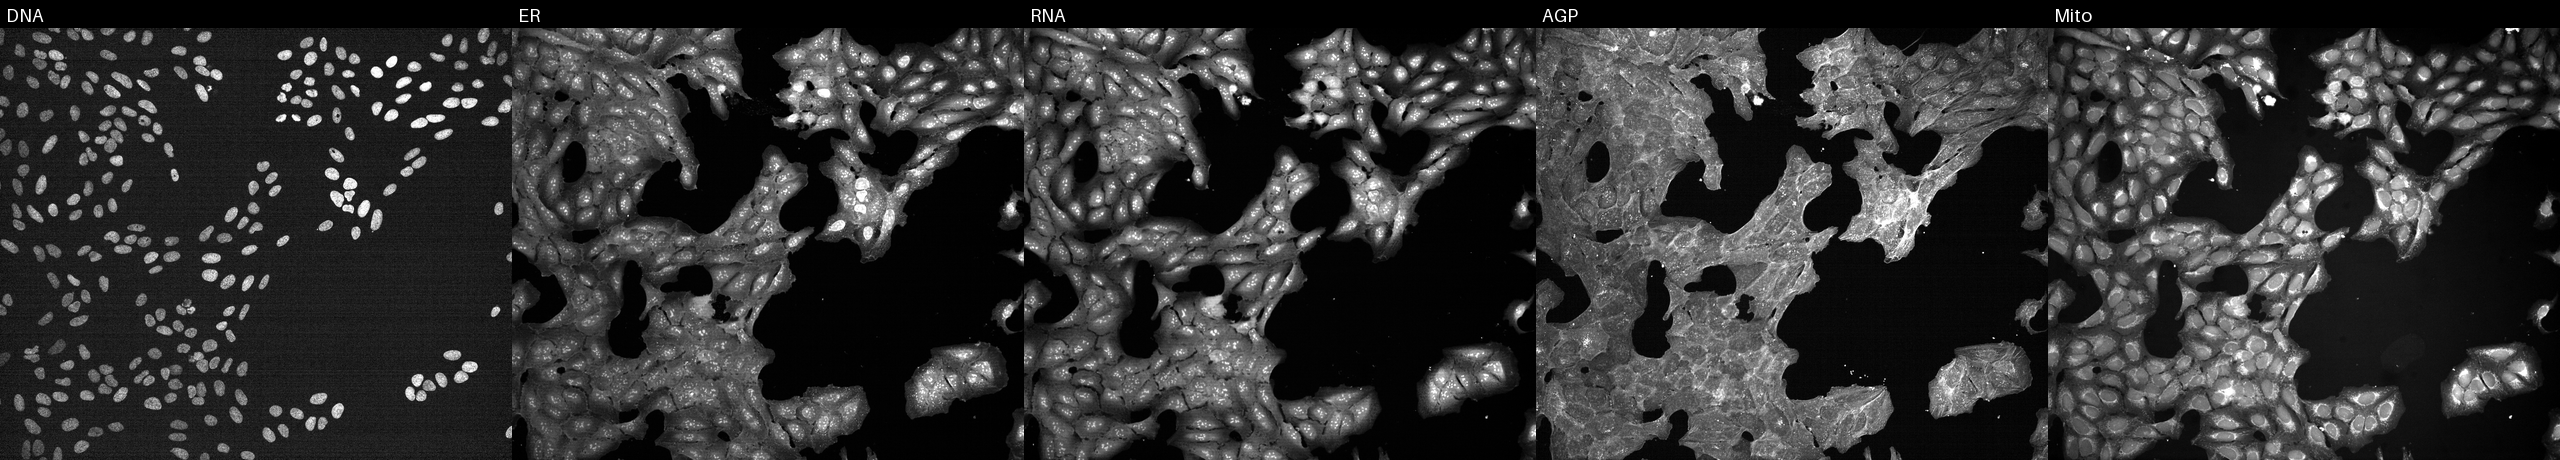
This image strip shows the five Cell Painting channels for a single field of U2OS cells exposed to a small-molecule compound (InChIKey MQQNFDZXWVTQEH-UHFFFAOYSA-N). From left to right: DNA, ER, RNA, AGP, and Mito.